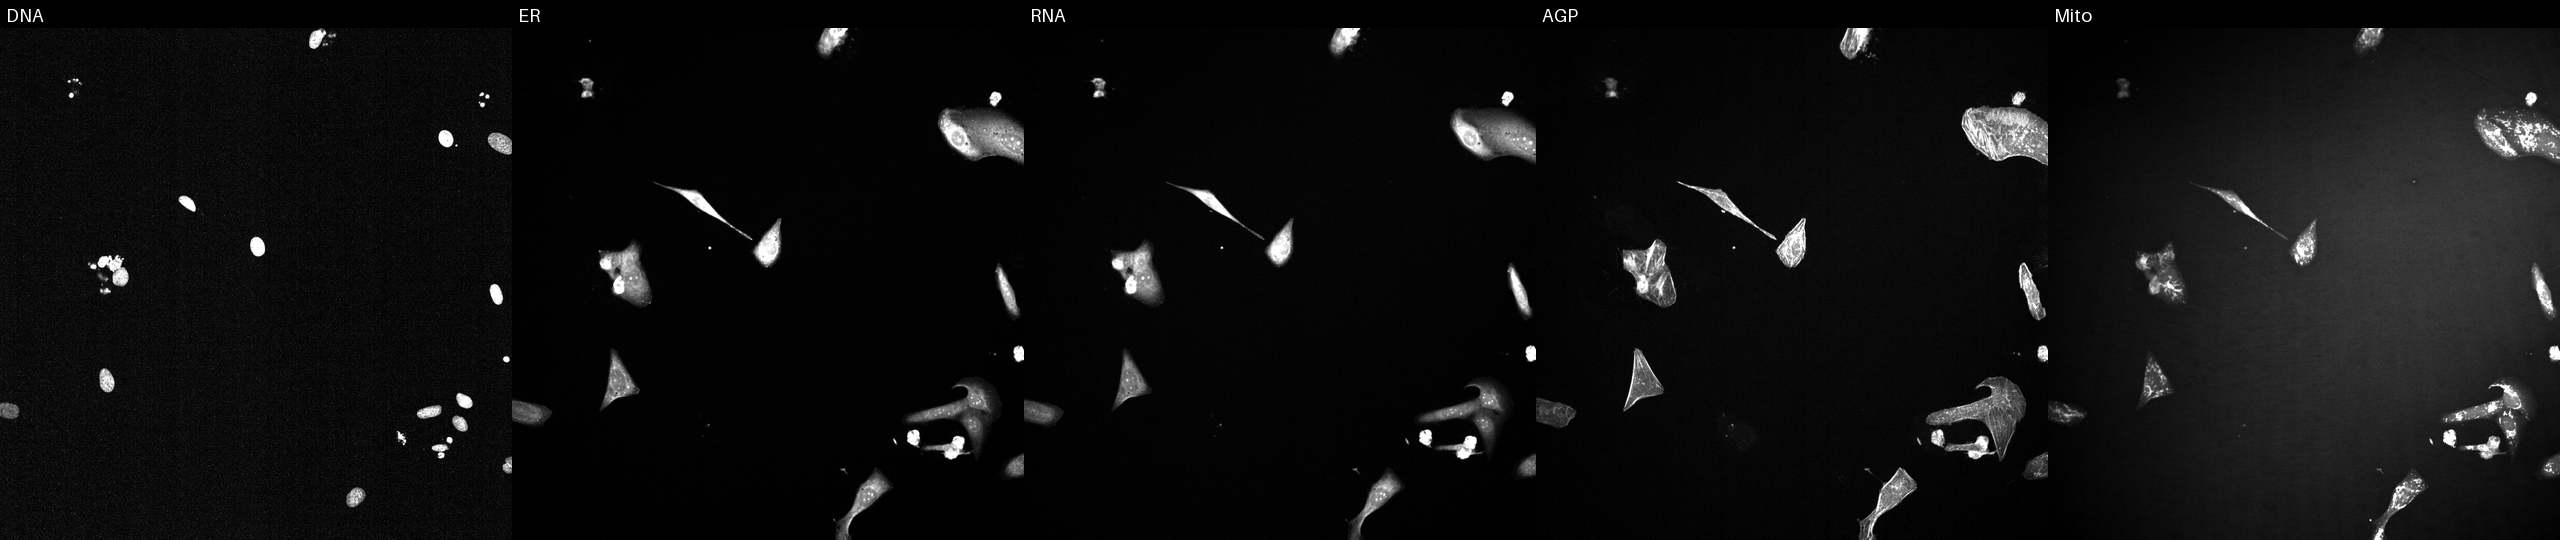
This image strip shows the five Cell Painting channels for a single field of U2OS cells treated with a small-molecule compound (InChIKey HGMSUJCQIUFZBJ-UHFFFAOYSA-N). The five panels, left to right, show DNA (nuclei); ER (endoplasmic reticulum); RNA (nucleoli and cytoplasmic RNA); AGP (actin cytoskeleton, Golgi, and plasma membrane); Mito (mitochondria). Source 2, plate 1053599503, well B24.